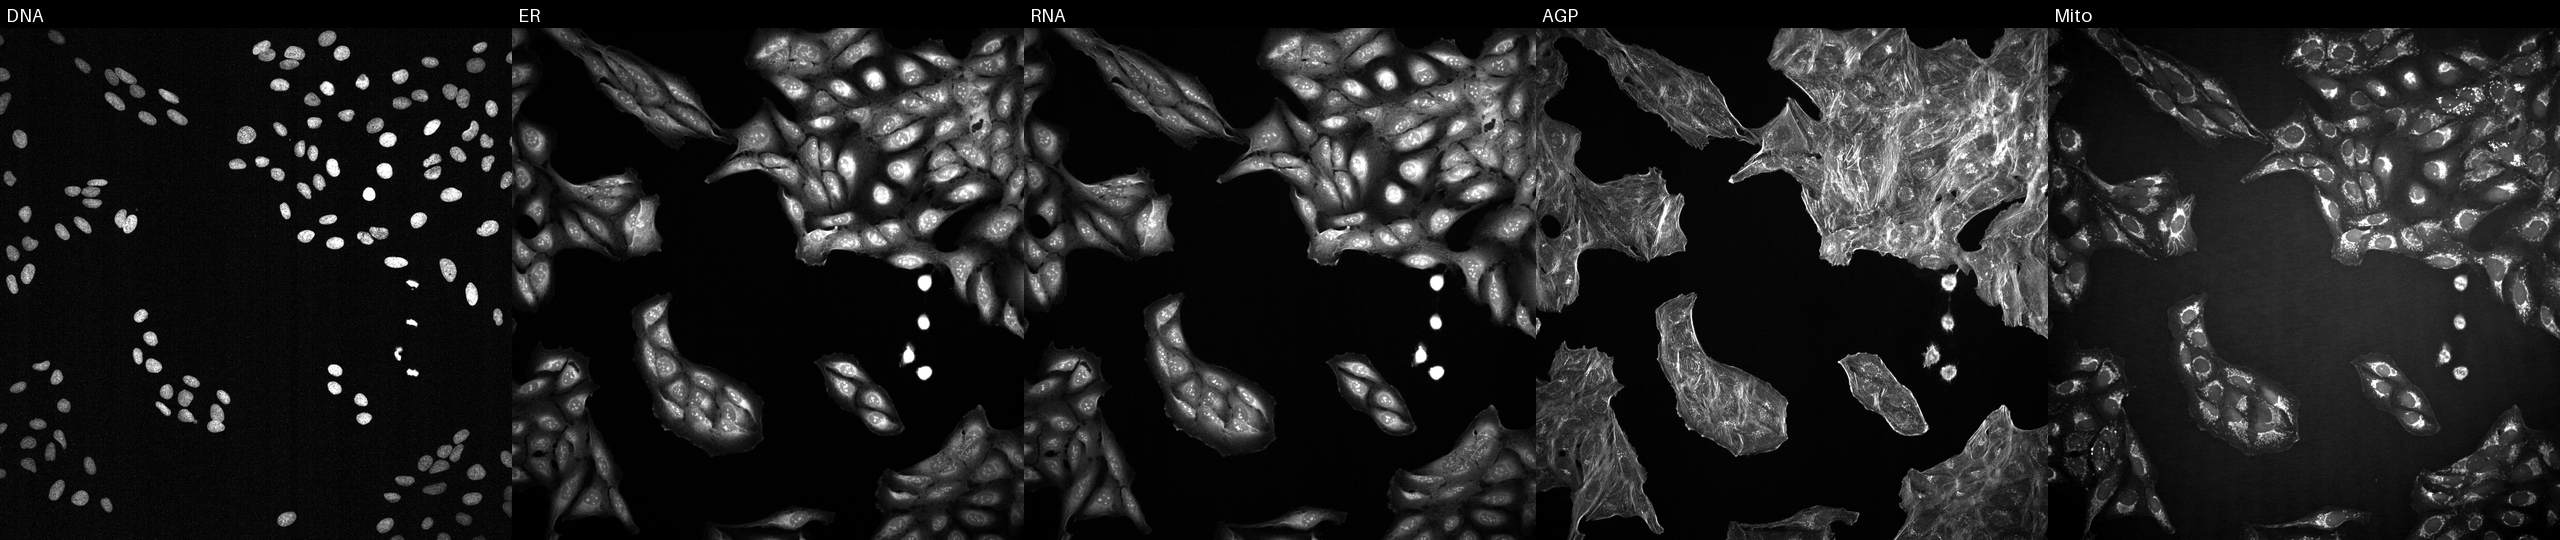
U2OS cells, Cell Painting assay, exposed to a small-molecule compound (InChIKey VUIRVWPJNKZOSS-UHFFFAOYSA-N) (JUMP id JCP2022_096342). Channels (left→right): DNA (nuclei); ER (endoplasmic reticulum); RNA (nucleoli and cytoplasmic RNA); AGP (actin cytoskeleton, Golgi, and plasma membrane); Mito (mitochondria). Each panel is percentile-stretched 16-bit fluorescence. Source 2, plate 1053599503, well D15.